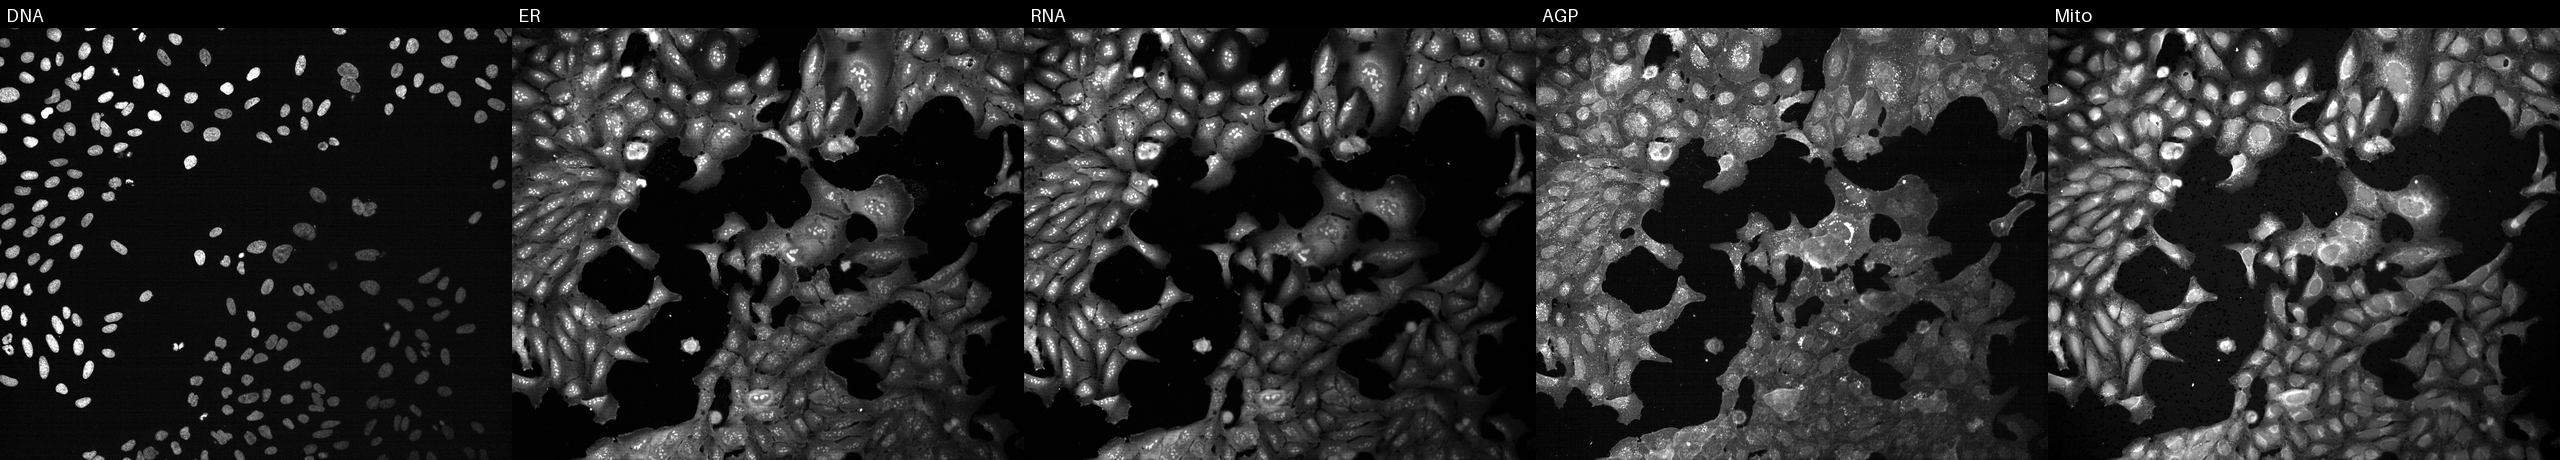
U2OS cells, Cell Painting assay, CRISPR-edited to disrupt APOF (JUMP id JCP2022_800528). The five panels, left to right, show Hoechst 33342, concanavalin A, SYTO 14, phalloidin and WGA, MitoTracker. Each panel is percentile-stretched 16-bit fluorescence. Source 13, plate CP-CC9-R1-02, well L22.